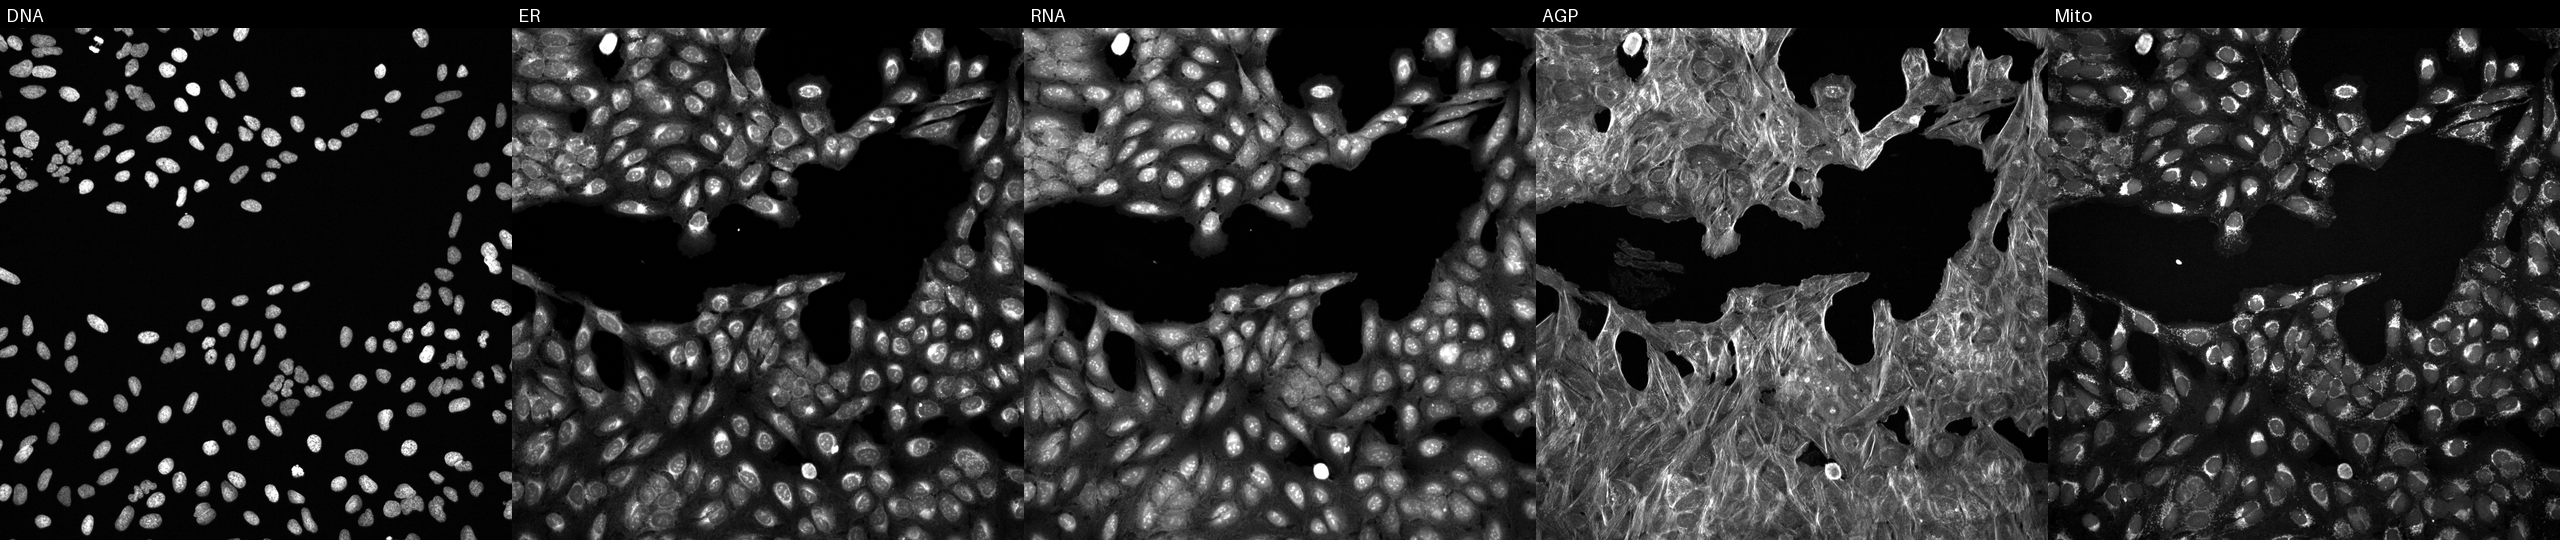
Five-channel Cell Painting image of U2OS cells treated with a small-molecule compound (InChIKey XFKJRARQACJTCC-UHFFFAOYSA-N). From left to right: Hoechst 33342, concanavalin A, SYTO 14, phalloidin and WGA, MitoTracker.